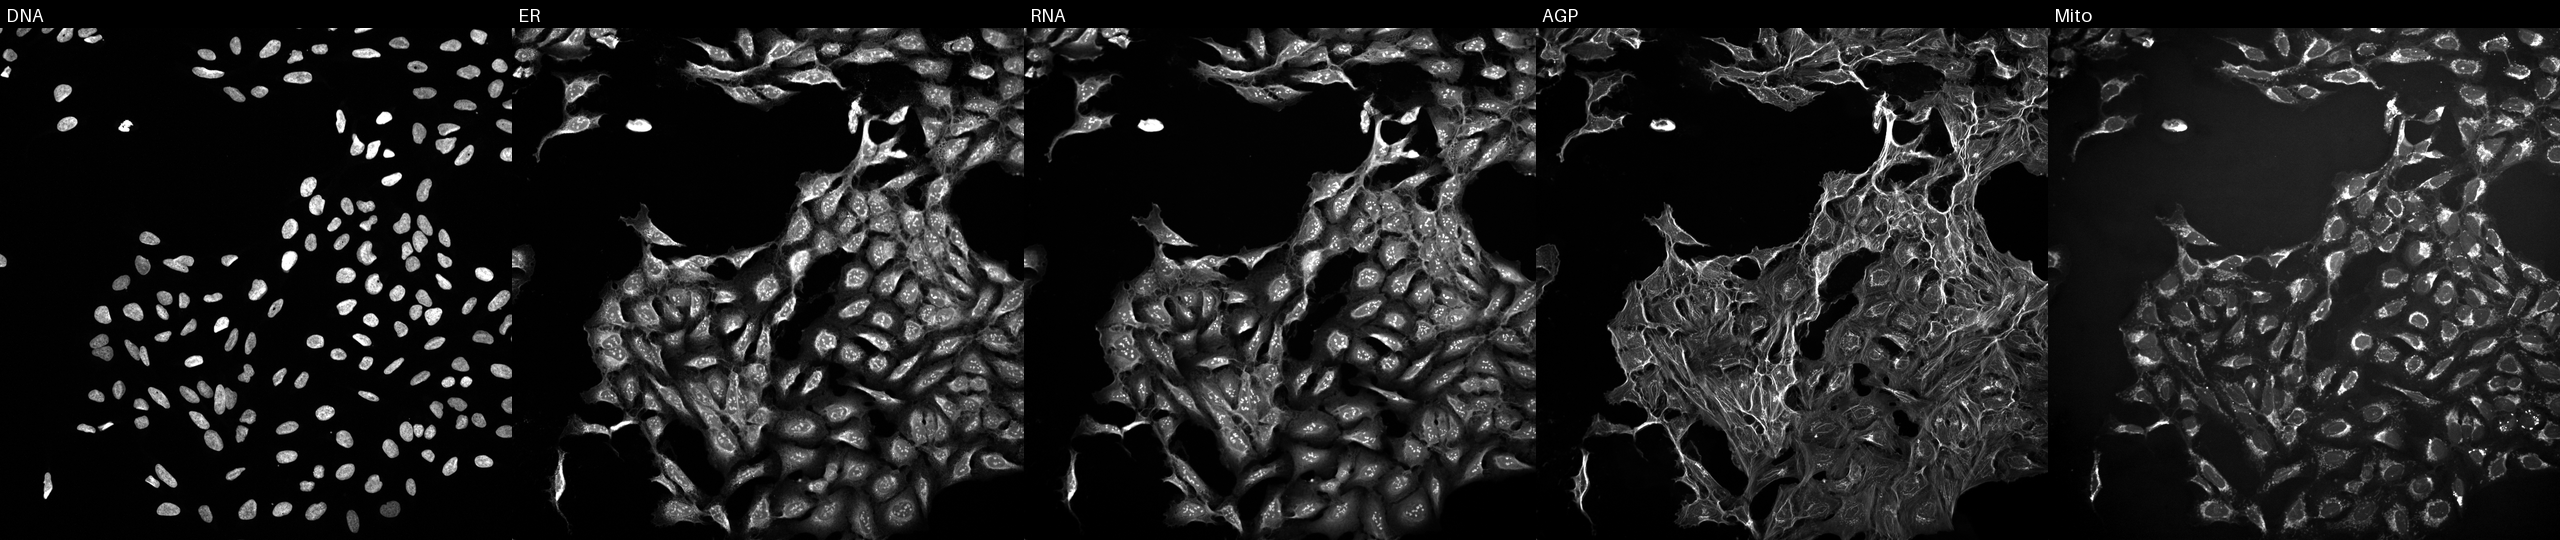
This image strip shows the five Cell Painting channels for a single field of U2OS cells exposed to a small-molecule compound (InChIKey LLIFMNUXGDHTRO-UHFFFAOYSA-N). From left to right: Hoechst 33342, concanavalin A, SYTO 14, phalloidin and WGA, MitoTracker.